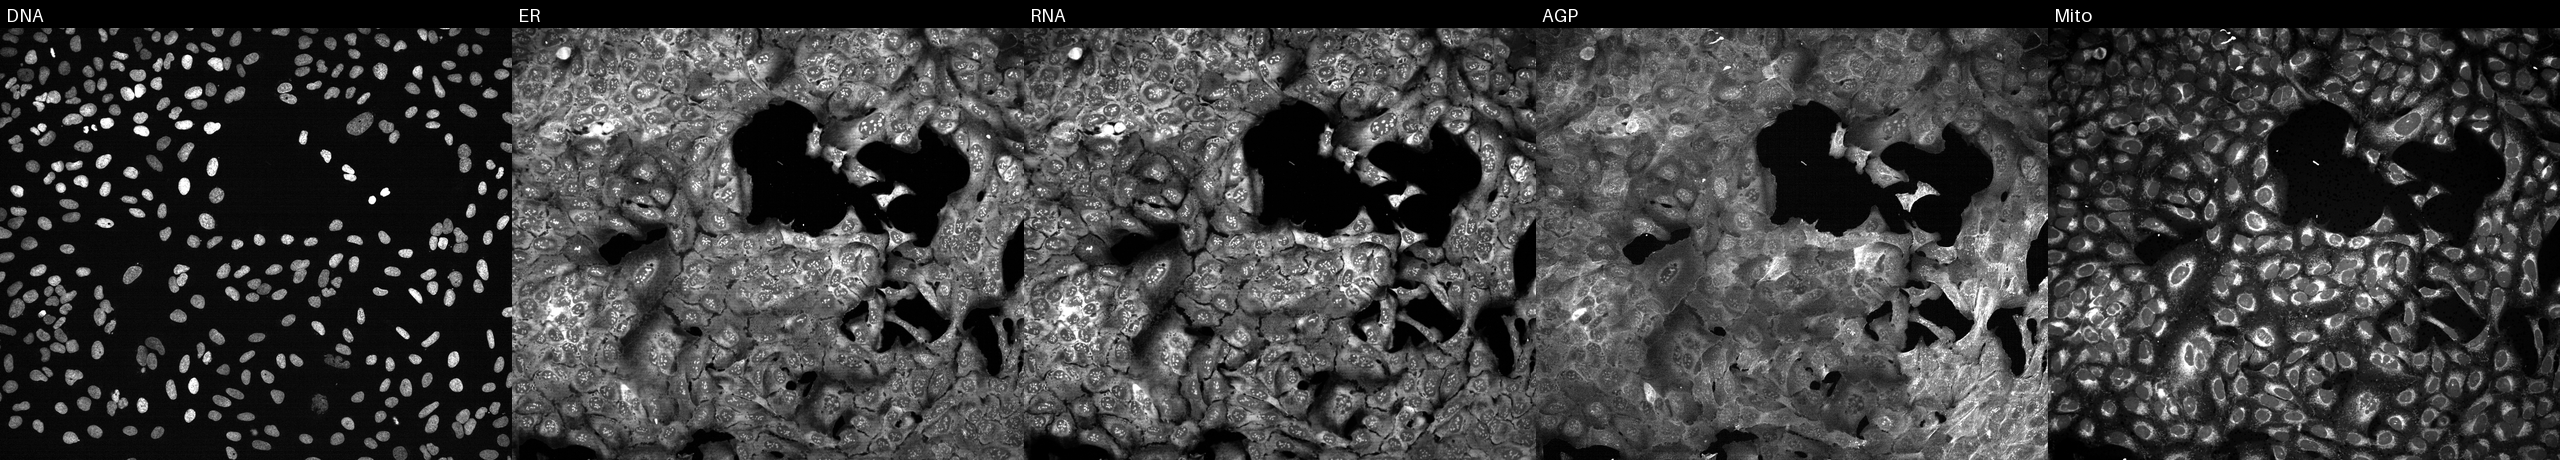
U2OS cells, Cell Painting assay, with ACOX1 knocked out by CRISPR (JUMP id JCP2022_800125). Channels (left→right): DNA (nuclei); ER (endoplasmic reticulum); RNA (nucleoli and cytoplasmic RNA); AGP (actin cytoskeleton, Golgi, and plasma membrane); Mito (mitochondria). Each panel is percentile-stretched 16-bit fluorescence. Source 13, plate CP-CC9-R2-01, well N11.